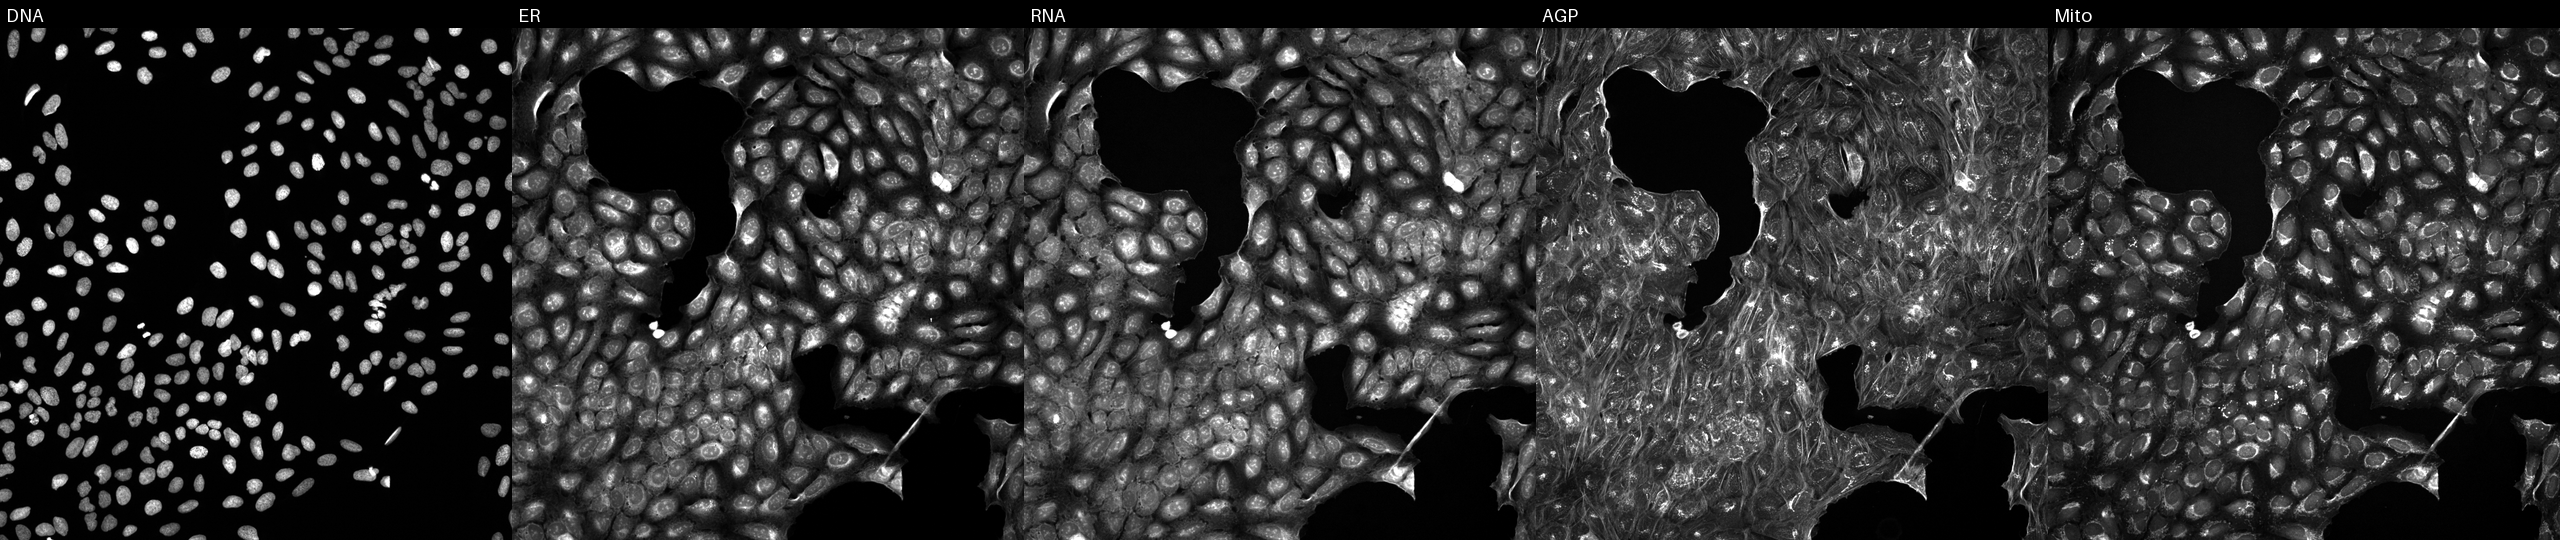
Panels show, left to right, DNA (nuclei); ER (endoplasmic reticulum); RNA (nucleoli and cytoplasmic RNA); AGP (actin cytoskeleton, Golgi, and plasma membrane); Mito (mitochondria). U2OS osteosarcoma cells perturbed with a small-molecule compound (JUMP id JCP2022_101929). Cell Painting assay, JUMP-CP dataset.